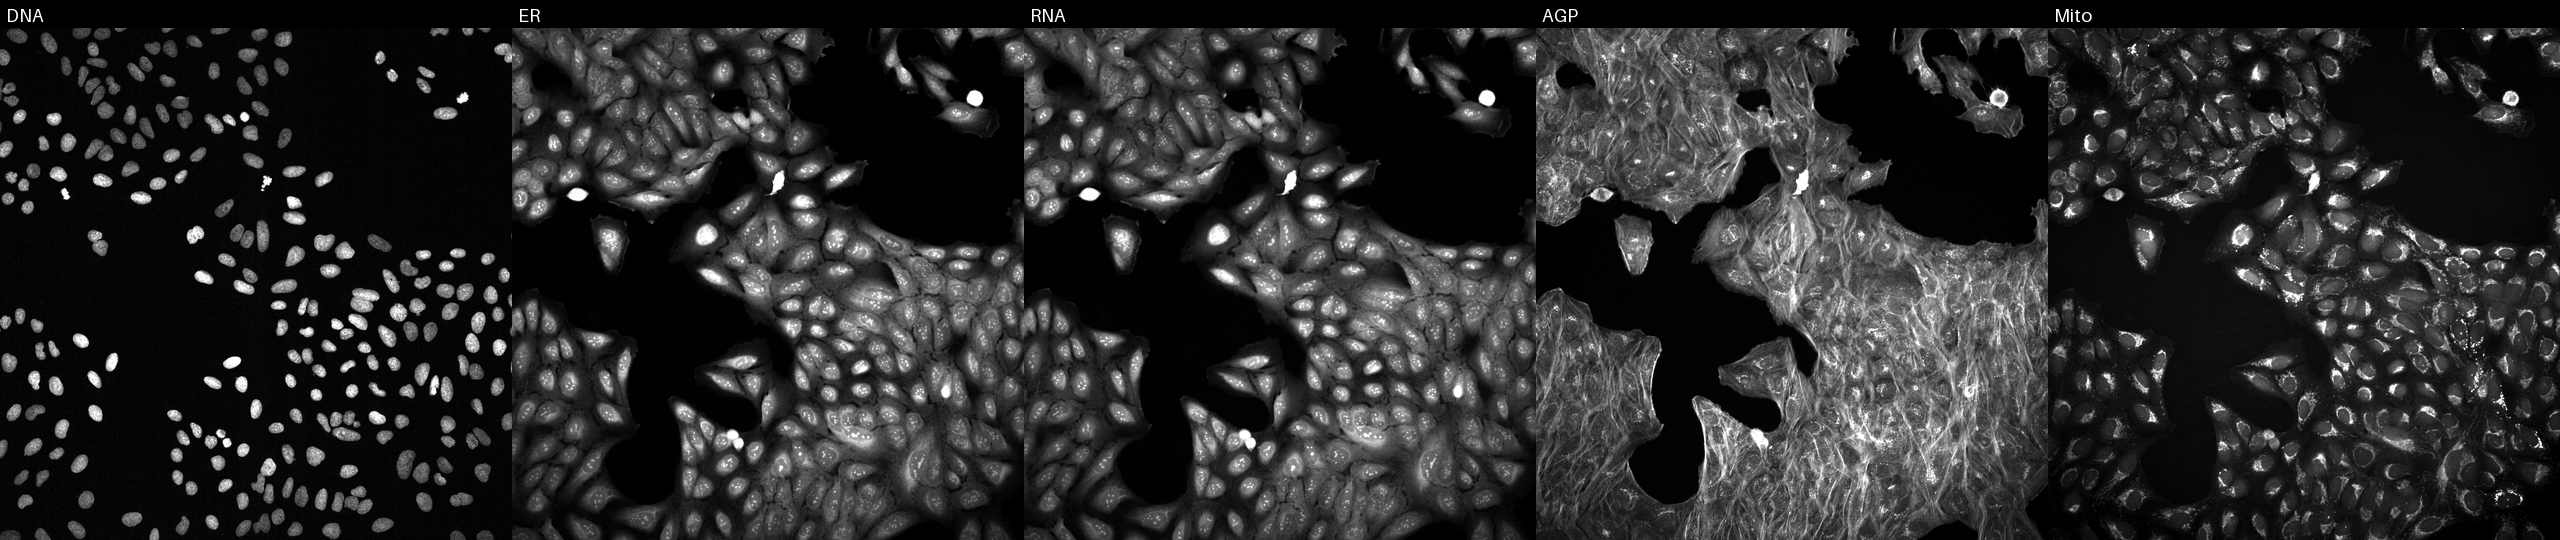
Channels (left→right): DNA, ER, RNA, AGP, and Mito. U2OS osteosarcoma cells exposed to a small-molecule compound (InChIKey KKJZIXCWOBIQCT-UHFFFAOYSA-N) (JUMP id JCP2022_045193). Cell Painting assay, JUMP-CP dataset. Source 2, plate 1053601756, well A06.